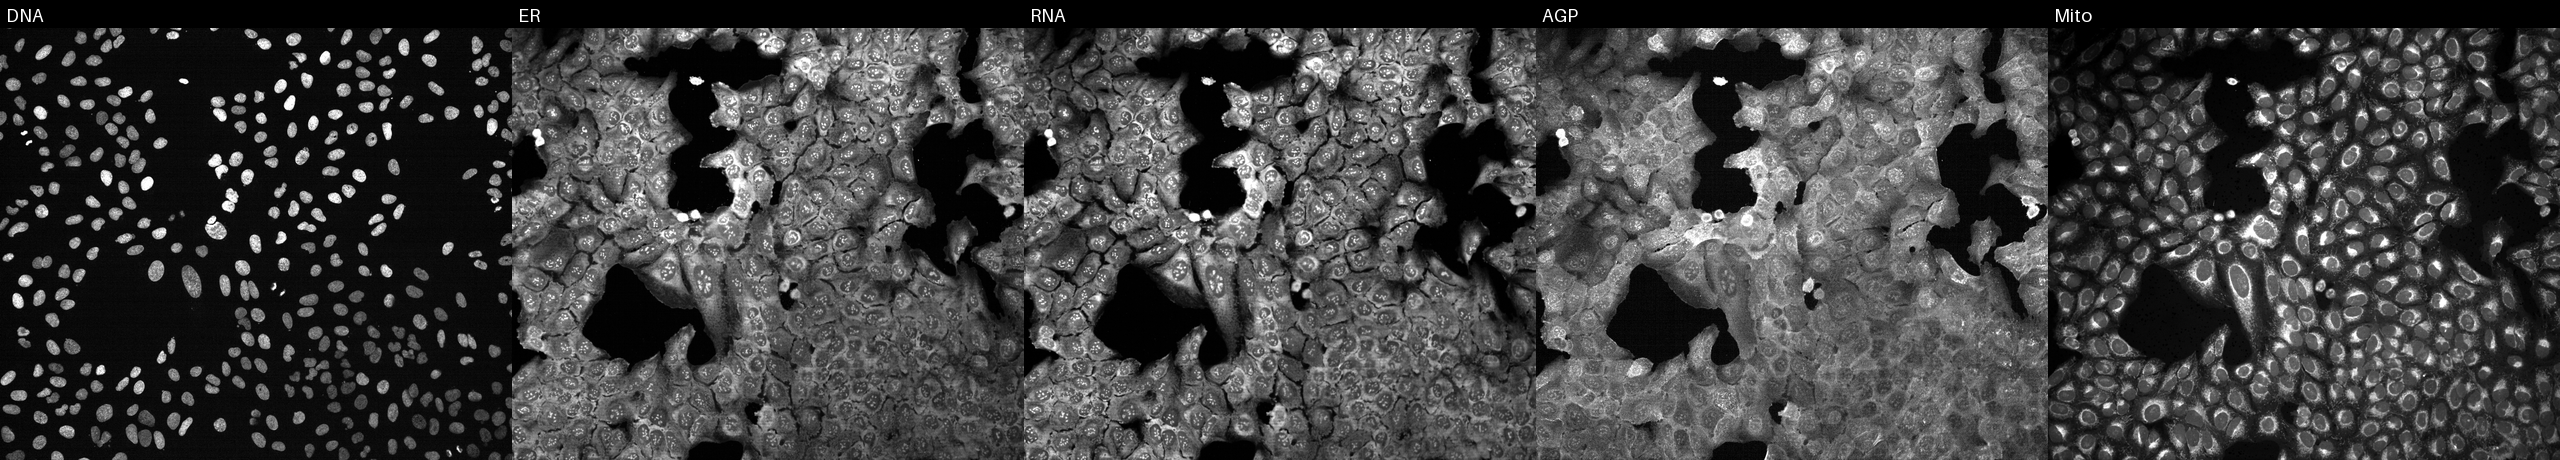
JUMP Cell Painting — CRISPR plate. U2OS cells CRISPR-edited to disrupt RAD1 (JUMP id JCP2022_805800). Panels show, left to right, Hoechst 33342, concanavalin A, SYTO 14, phalloidin and WGA, MitoTracker. Source 13, plate CP-CC9-R2-02, well O18.